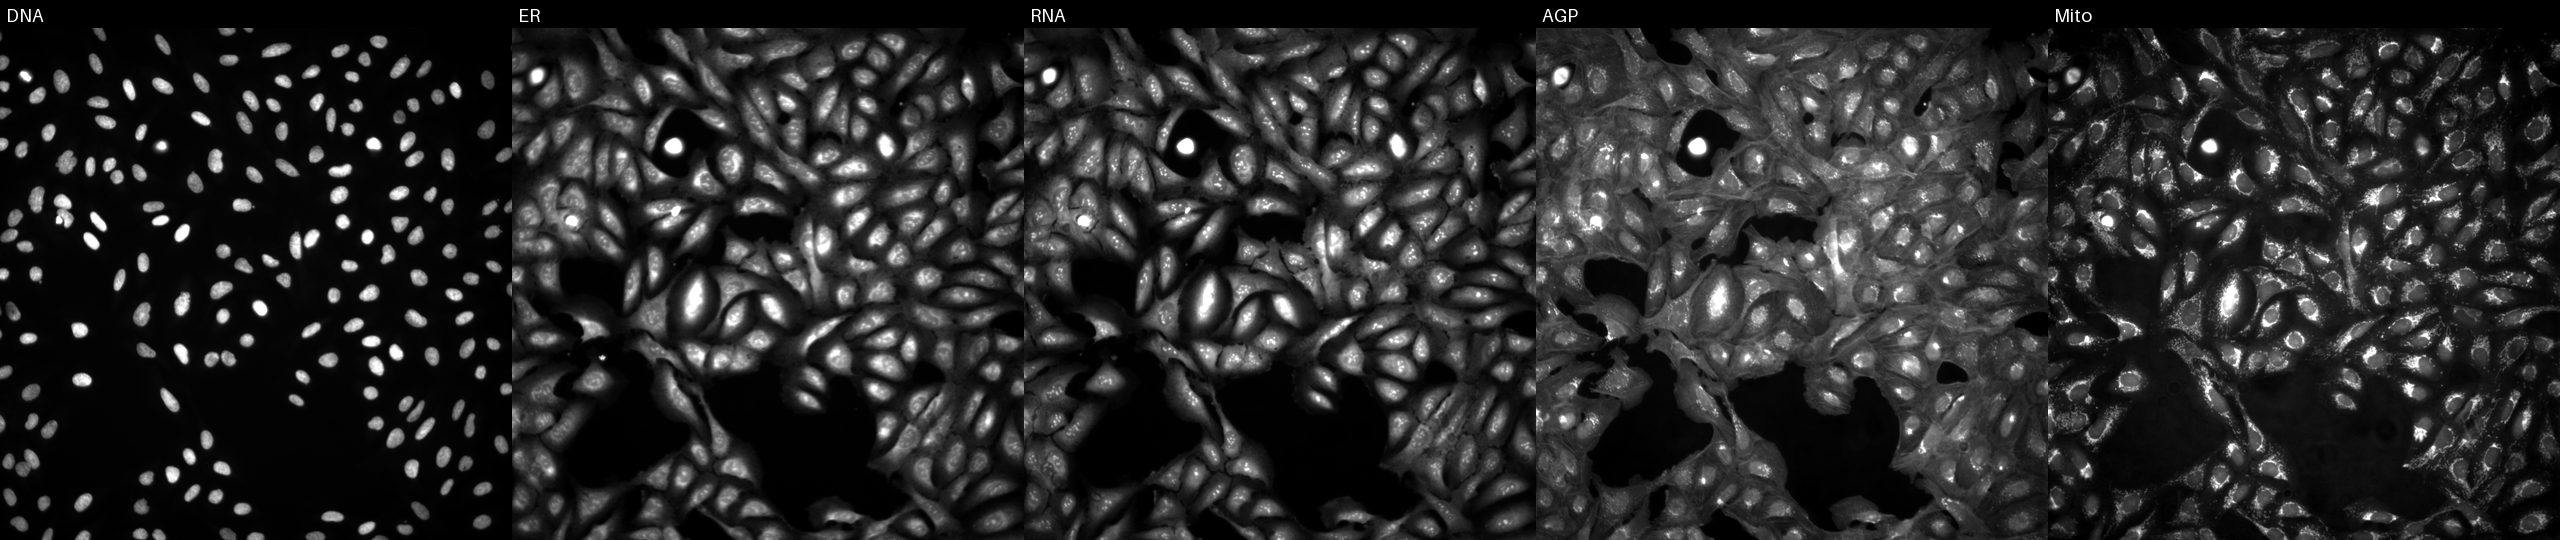
This image strip shows the five Cell Painting channels for a single field of U2OS cells in an empty control well (no perturbation) (JUMP id JCP2022_999999). Channels (left→right): Hoechst 33342, concanavalin A, SYTO 14, phalloidin and WGA, MitoTracker. Source 4, plate BR00124793, well A09.